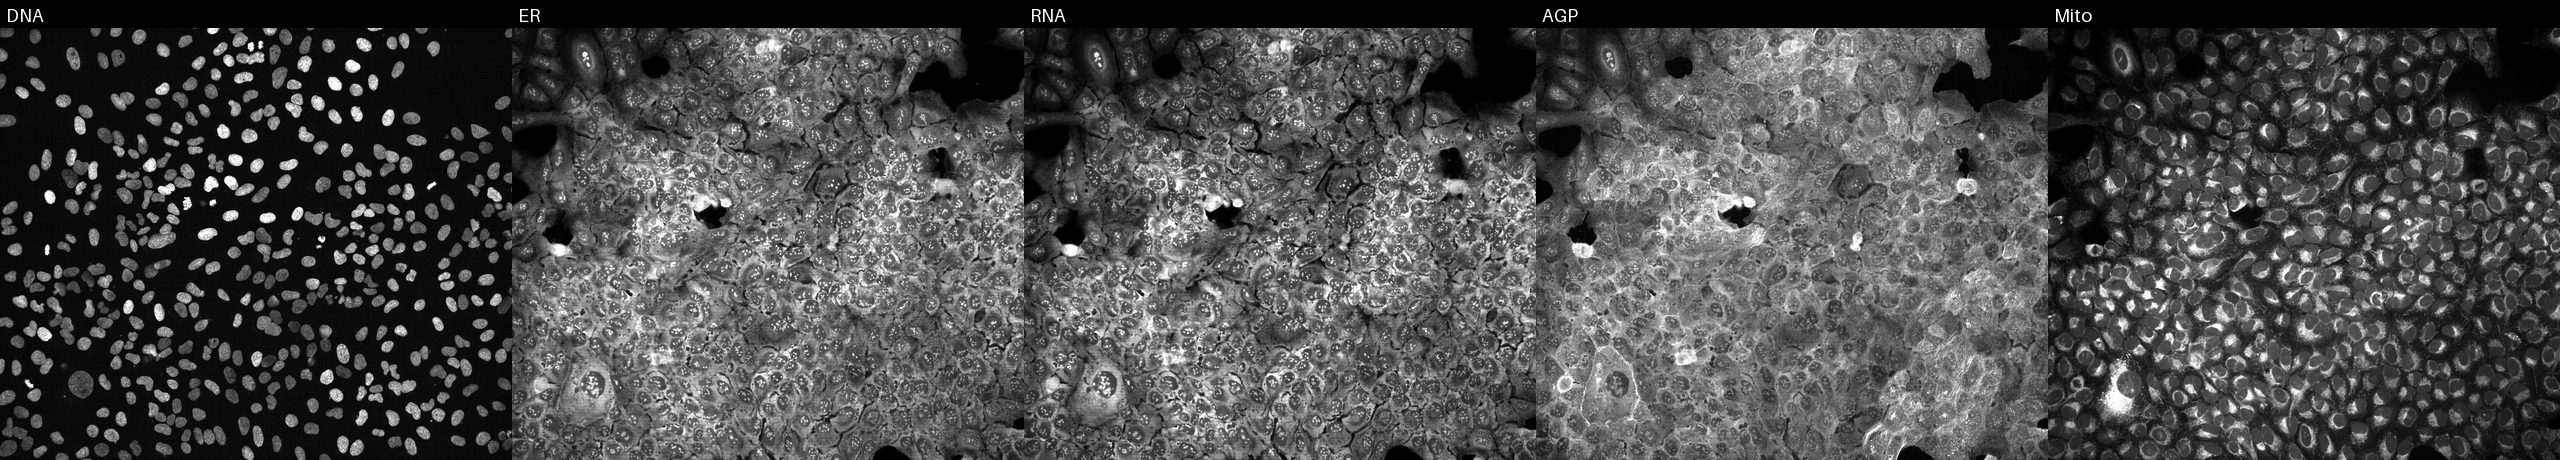
Channels (left→right): DNA, ER, RNA, AGP, and Mito. U2OS osteosarcoma cells CRISPR-edited to disrupt CA7. Cell Painting assay, JUMP-CP dataset. Source 13, plate CP-CC9-R3-02, well P22.